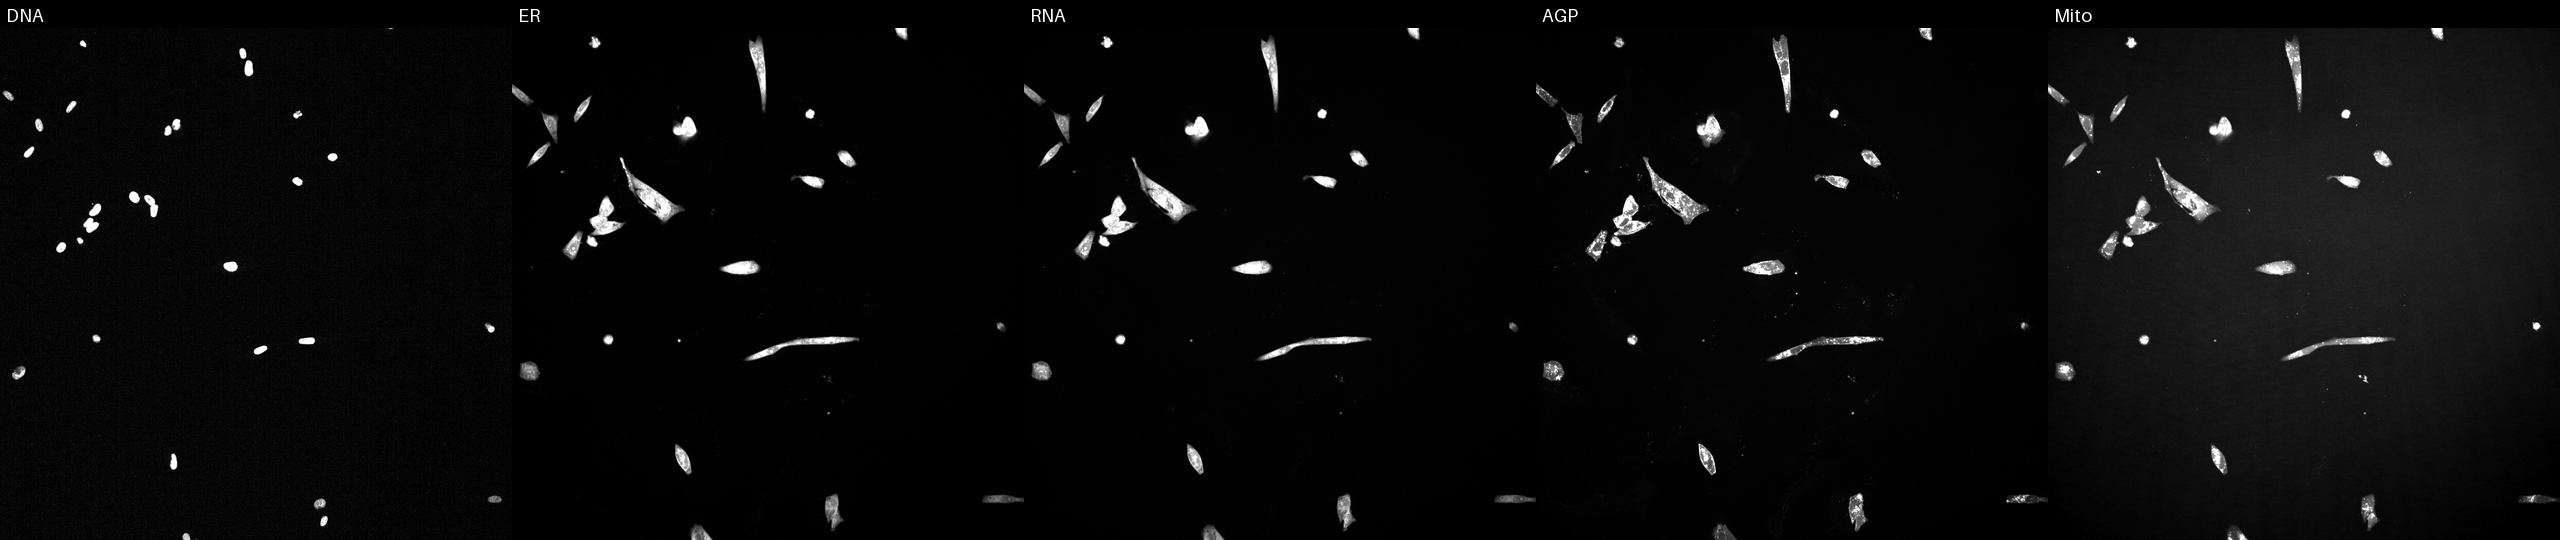
Panels show, left to right, DNA, ER, RNA, AGP, and Mito. U2OS osteosarcoma cells perturbed with a small-molecule compound (InChIKey RLIFDTGDPPPBDQ-UHFFFAOYSA-N) [SMILES: CCCCCCCCOCn1c(=N)n(Cc2ccccc2)c2ccccc21]. Cell Painting assay, JUMP-CP dataset. Source 2, plate 1053601763, well I11.